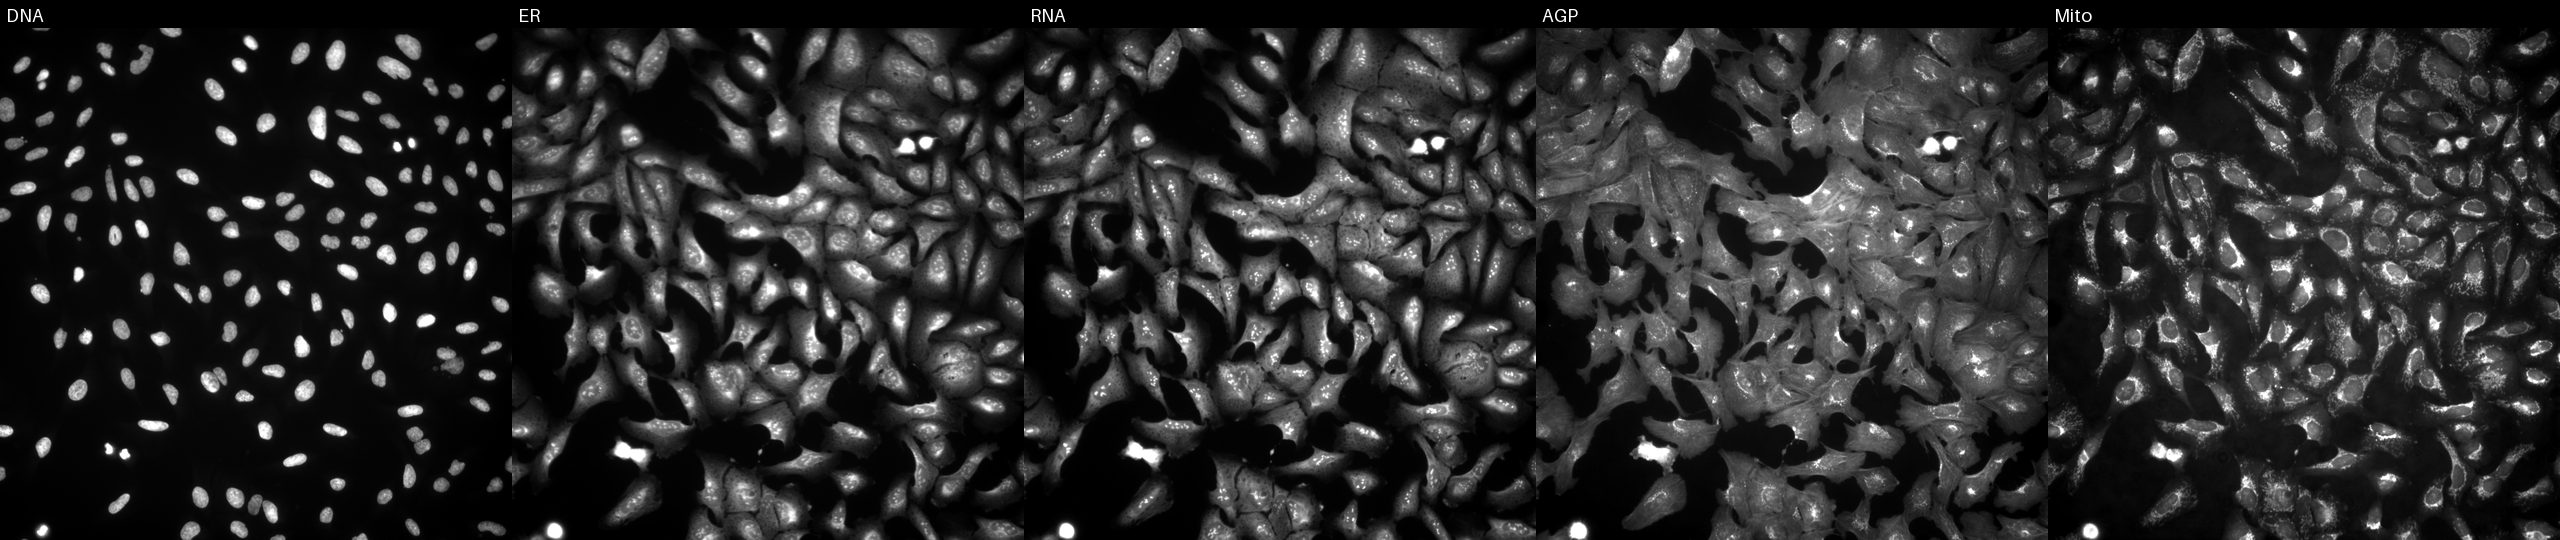
This image strip shows the five Cell Painting channels for a single field of U2OS cells transduced with an ORF construct for CCDC174. From left to right: Hoechst 33342, concanavalin A, SYTO 14, phalloidin and WGA, MitoTracker.